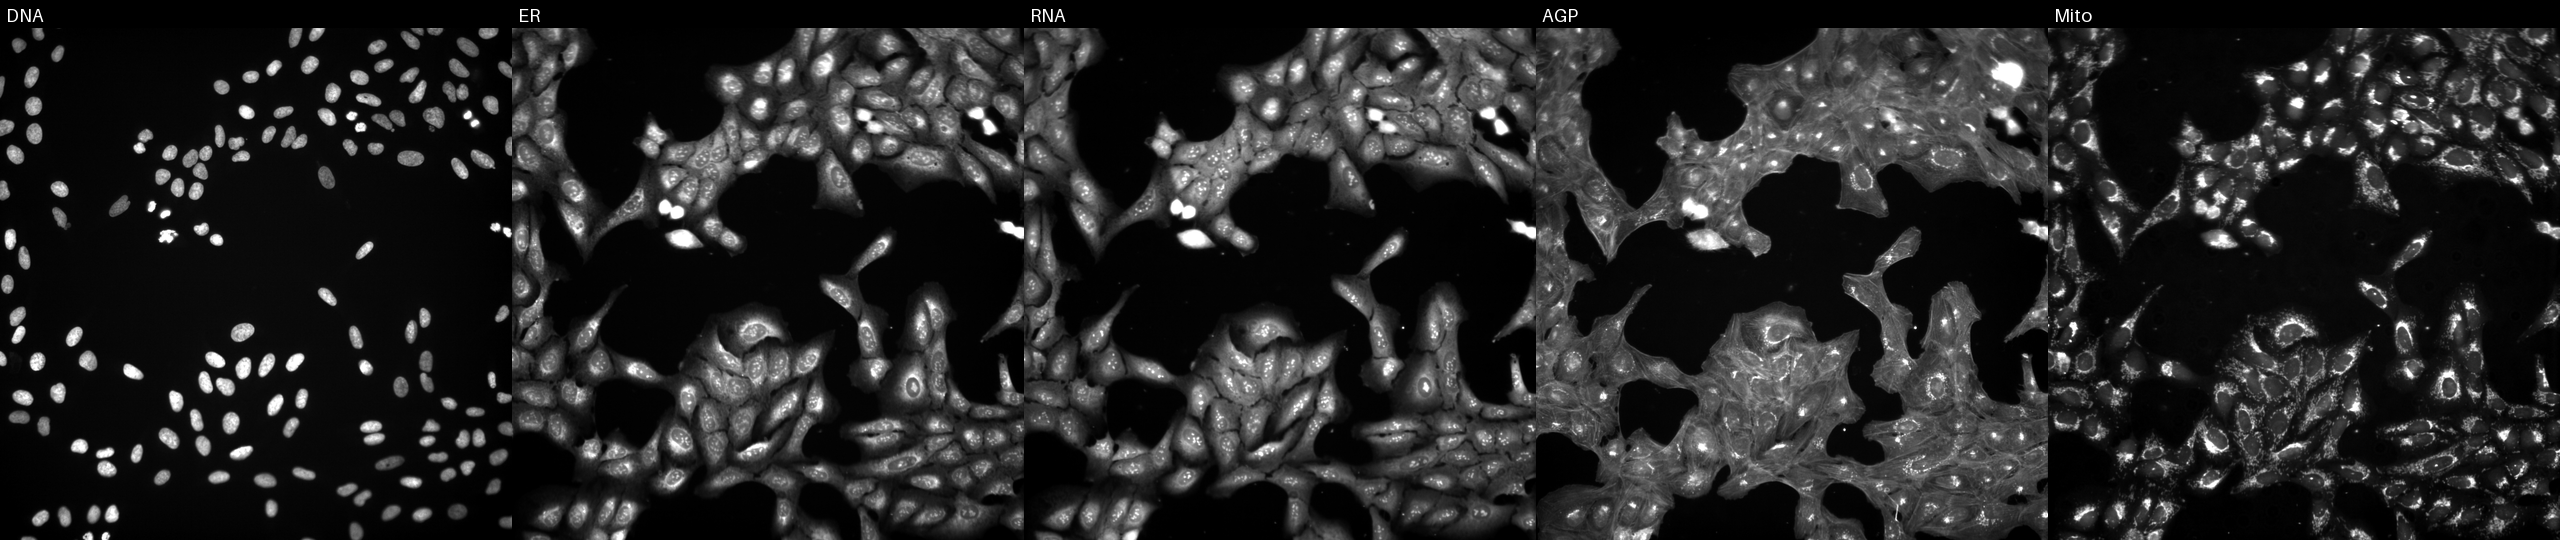
JUMP Cell Painting — COMPOUND plate. U2OS cells perturbed with a small-molecule compound (InChIKey MZEQXVHBSVQKGA-UHFFFAOYSA-N) (JUMP id JCP2022_057503). Channels (left→right): DNA (nuclei); ER (endoplasmic reticulum); RNA (nucleoli and cytoplasmic RNA); AGP (actin cytoskeleton, Golgi, and plasma membrane); Mito (mitochondria). Source 3, plate BR5867b3, well P20.